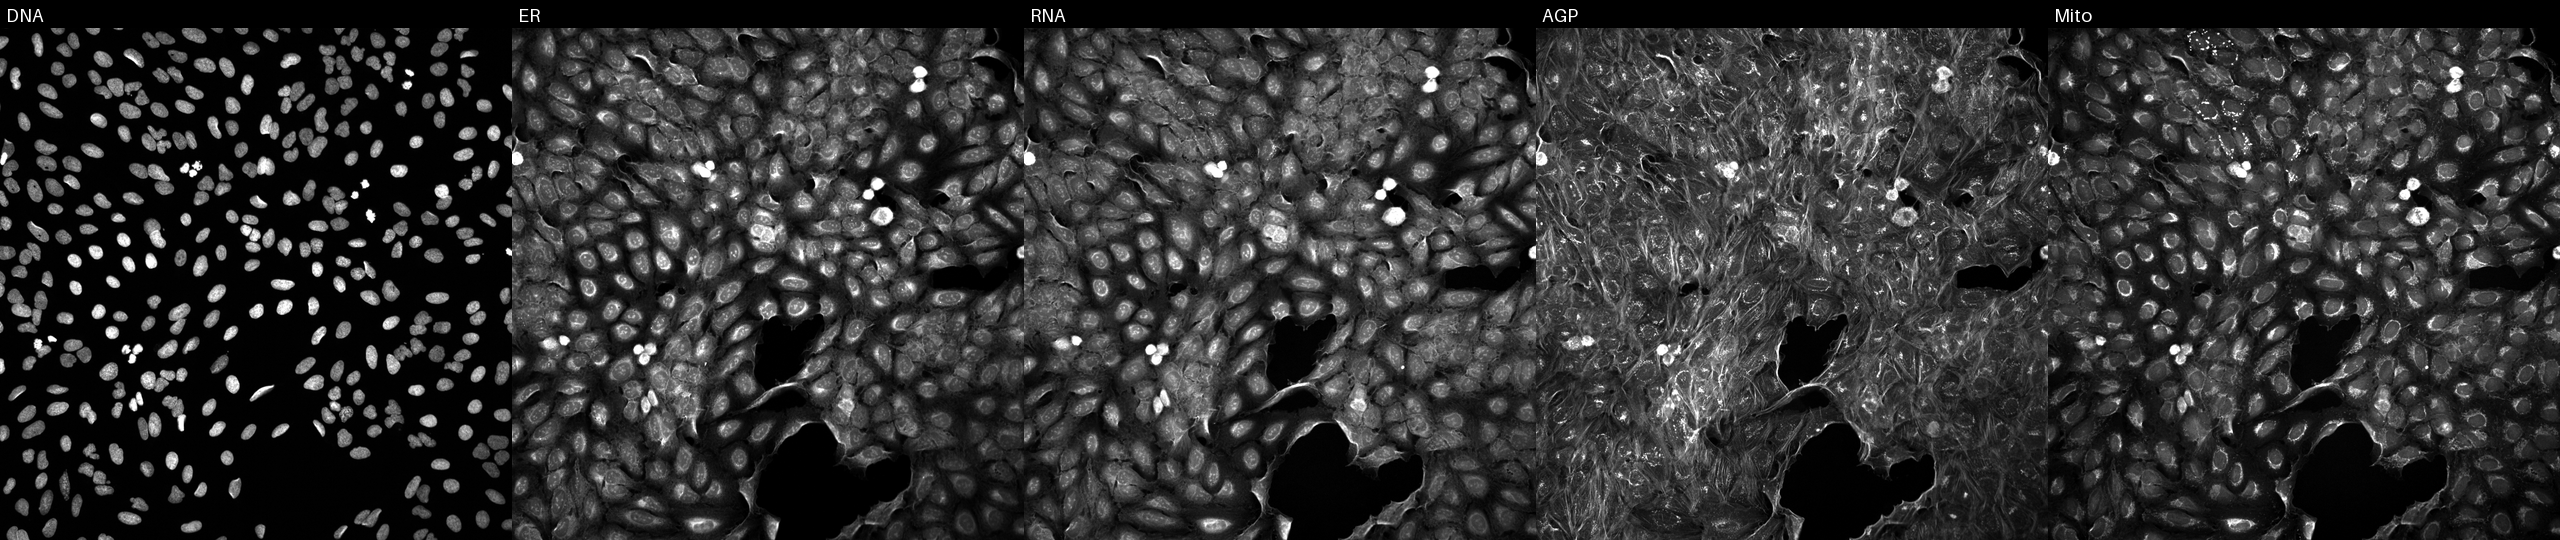
This image strip shows the five Cell Painting channels for a single field of U2OS cells perturbed with a small-molecule compound (InChIKey TZDUHAJSIBHXDL-UHFFFAOYSA-N). Panels show, left to right, DNA (nuclei); ER (endoplasmic reticulum); RNA (nucleoli and cytoplasmic RNA); AGP (actin cytoskeleton, Golgi, and plasma membrane); Mito (mitochondria). Source 5, plate ACPJUM012, well O18.